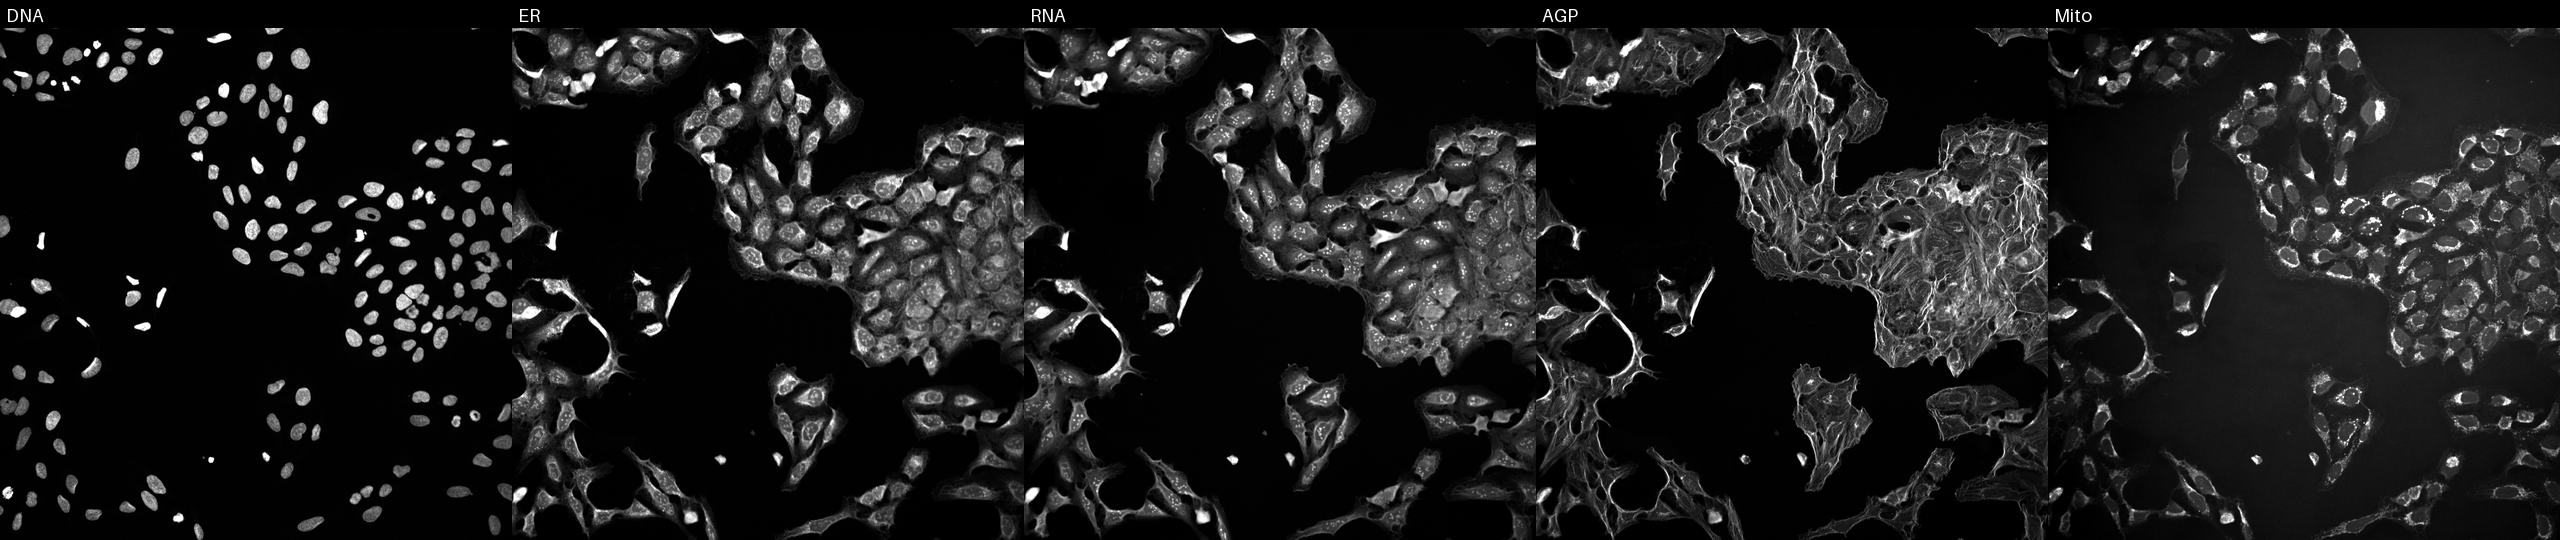
JUMP Cell Painting — TARGET2 plate. U2OS cells treated with a small-molecule compound (InChIKey VHOGYURTWQBHIL-UHFFFAOYSA-N). Channels (left→right): DNA, ER, RNA, AGP, and Mito.